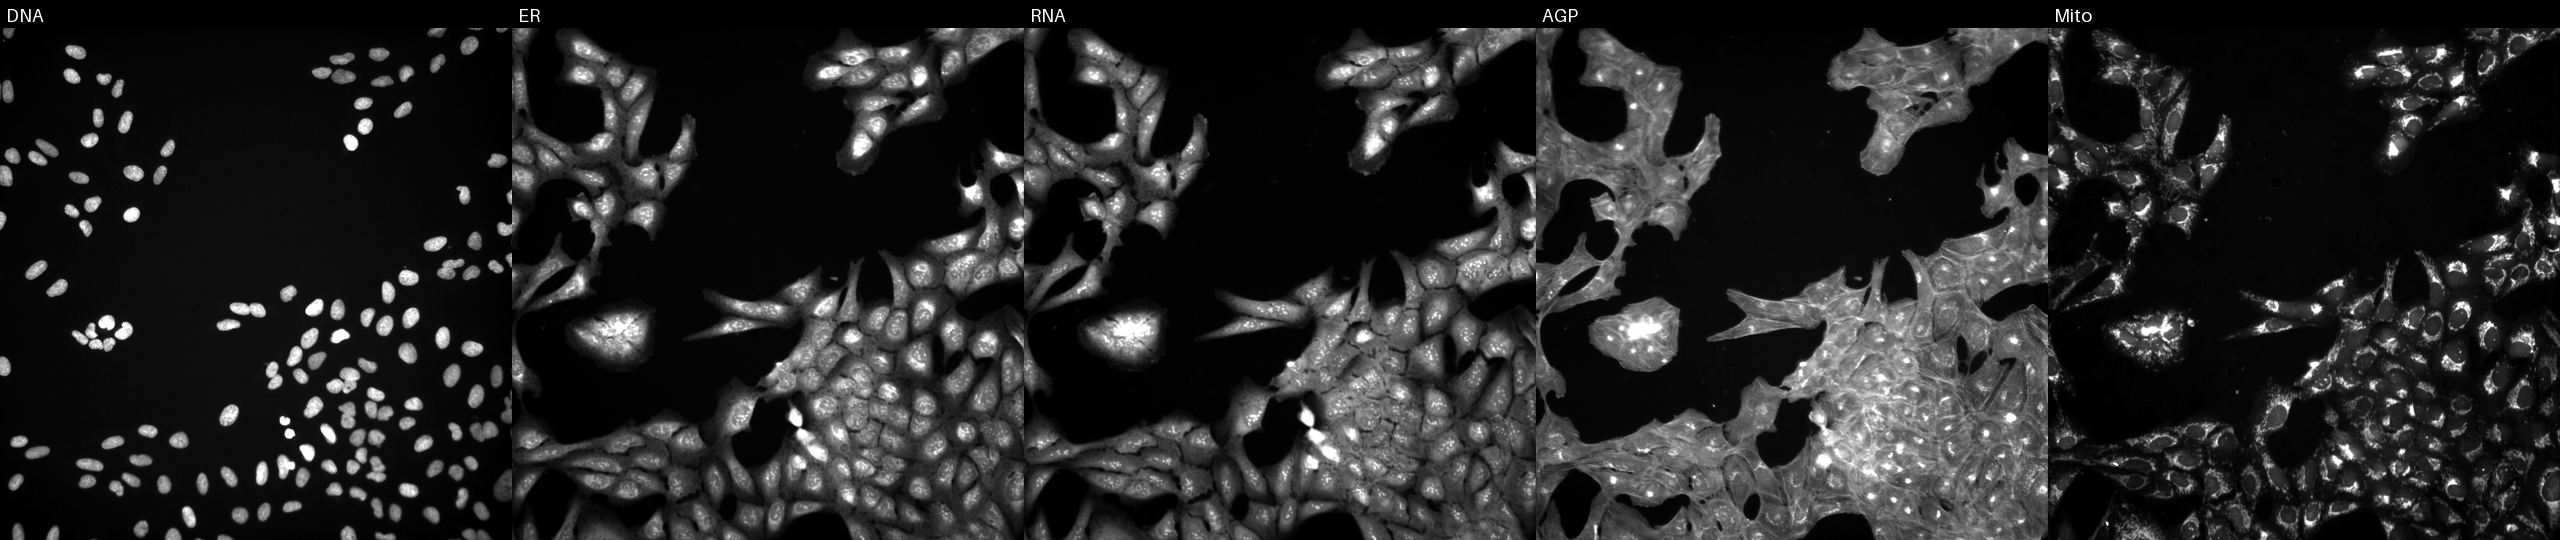
Channels (left→right): DNA, ER, RNA, AGP, and Mito. U2OS osteosarcoma cells exposed to a small-molecule compound (InChIKey XXRCUYVCPSWGCC-UHFFFAOYSA-N). Cell Painting assay, JUMP-CP dataset.